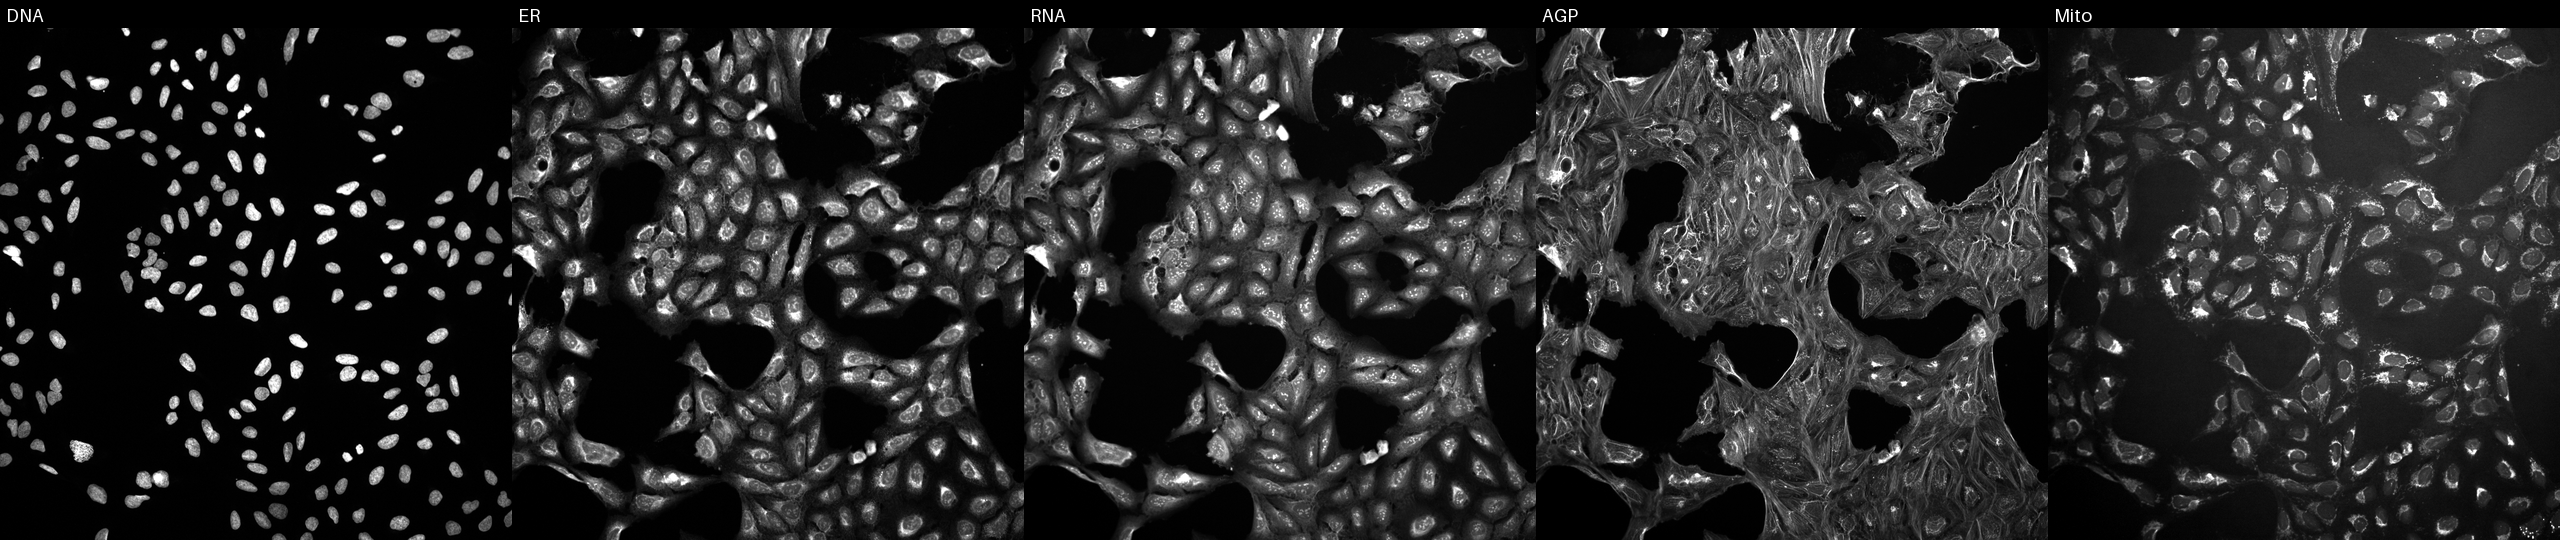
Five-channel Cell Painting image of U2OS cells perturbed with a small-molecule compound [SMILES: O=C(c1cccs1)N1CCC(c2cccs2)C1] (JUMP id JCP2022_032665). Channels (left→right): DNA, ER, RNA, AGP, and Mito. Source 10, plate Dest210531-152324, well J11.